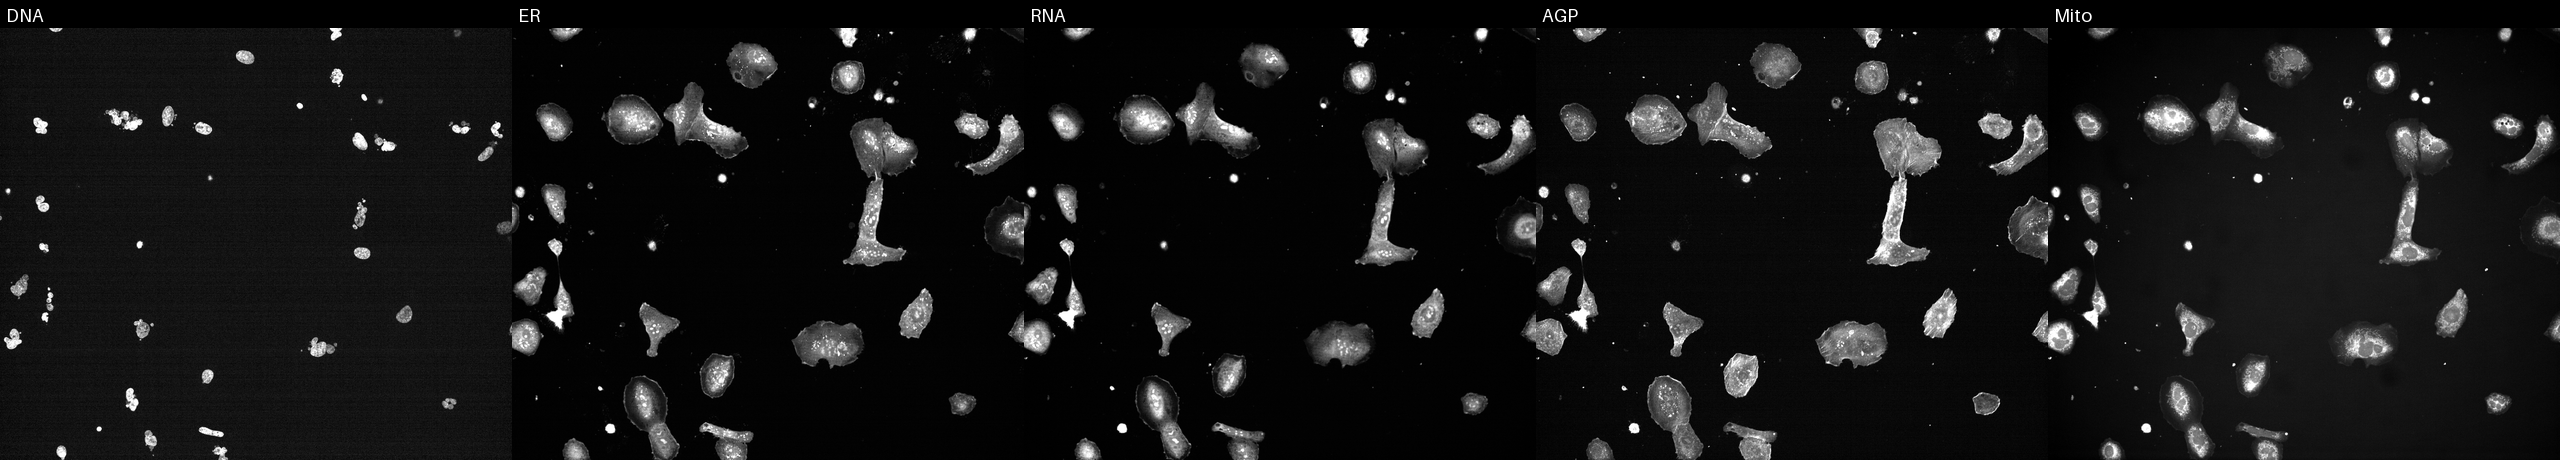
JUMP Cell Painting — TARGET2 plate. U2OS cells exposed to a small-molecule compound (InChIKey CMYHZFCJPORPHY-UHFFFAOYSA-N) (JUMP id JCP2022_012198). From left to right: Hoechst 33342, concanavalin A, SYTO 14, phalloidin and WGA, MitoTracker.